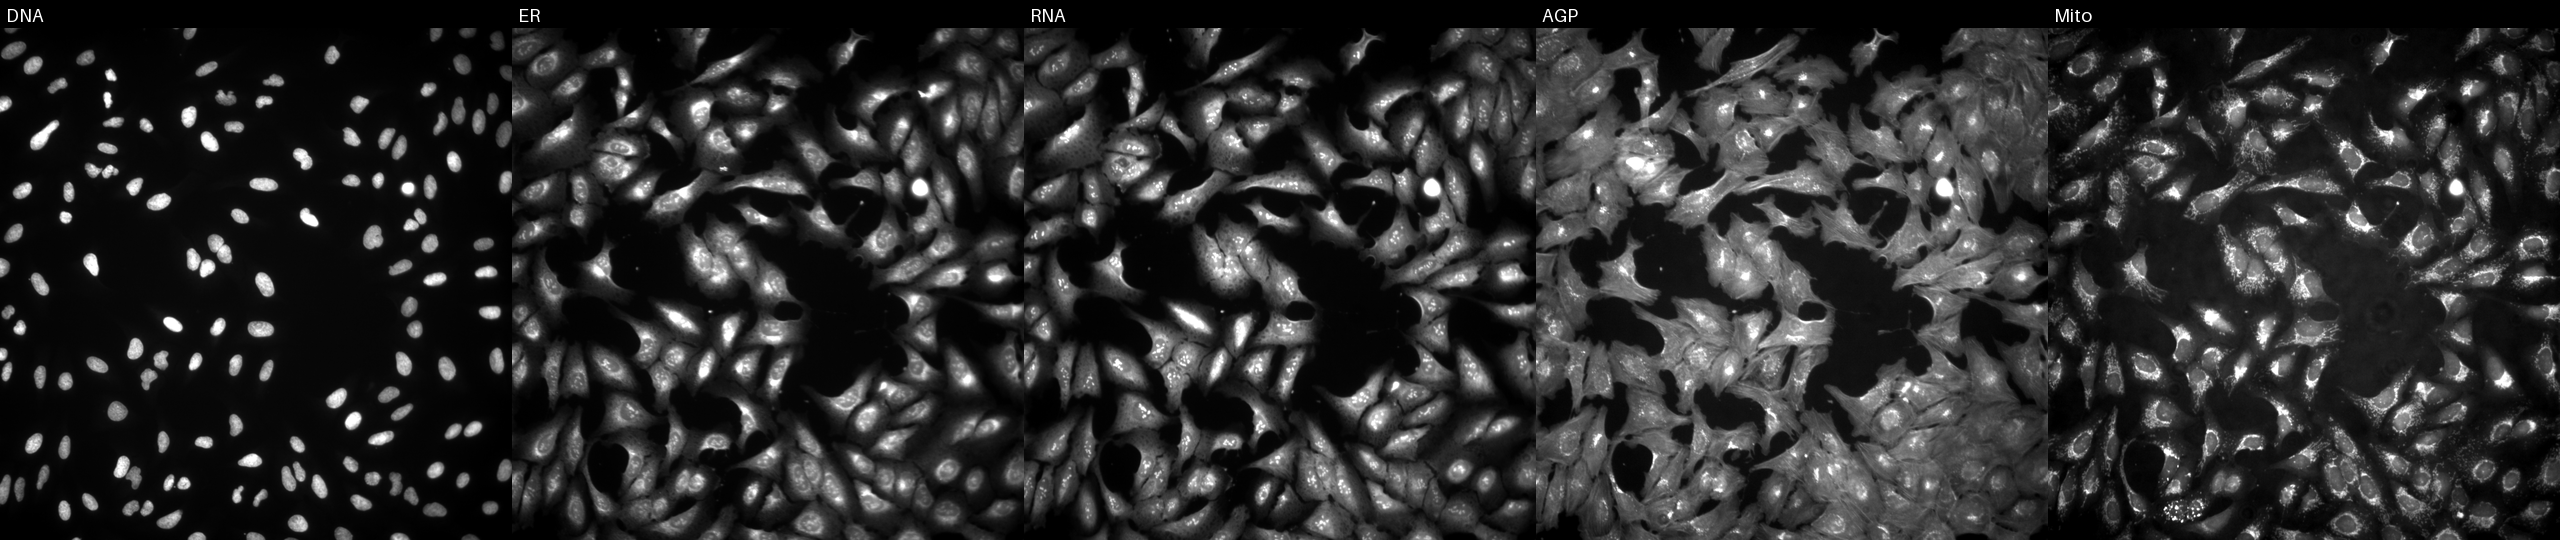
The five panels, left to right, show DNA, ER, RNA, AGP, and Mito. U2OS osteosarcoma cells expressing eGFP (ORF positive control). Cell Painting assay, JUMP-CP dataset. Source 4, plate BR00123509, well P19.